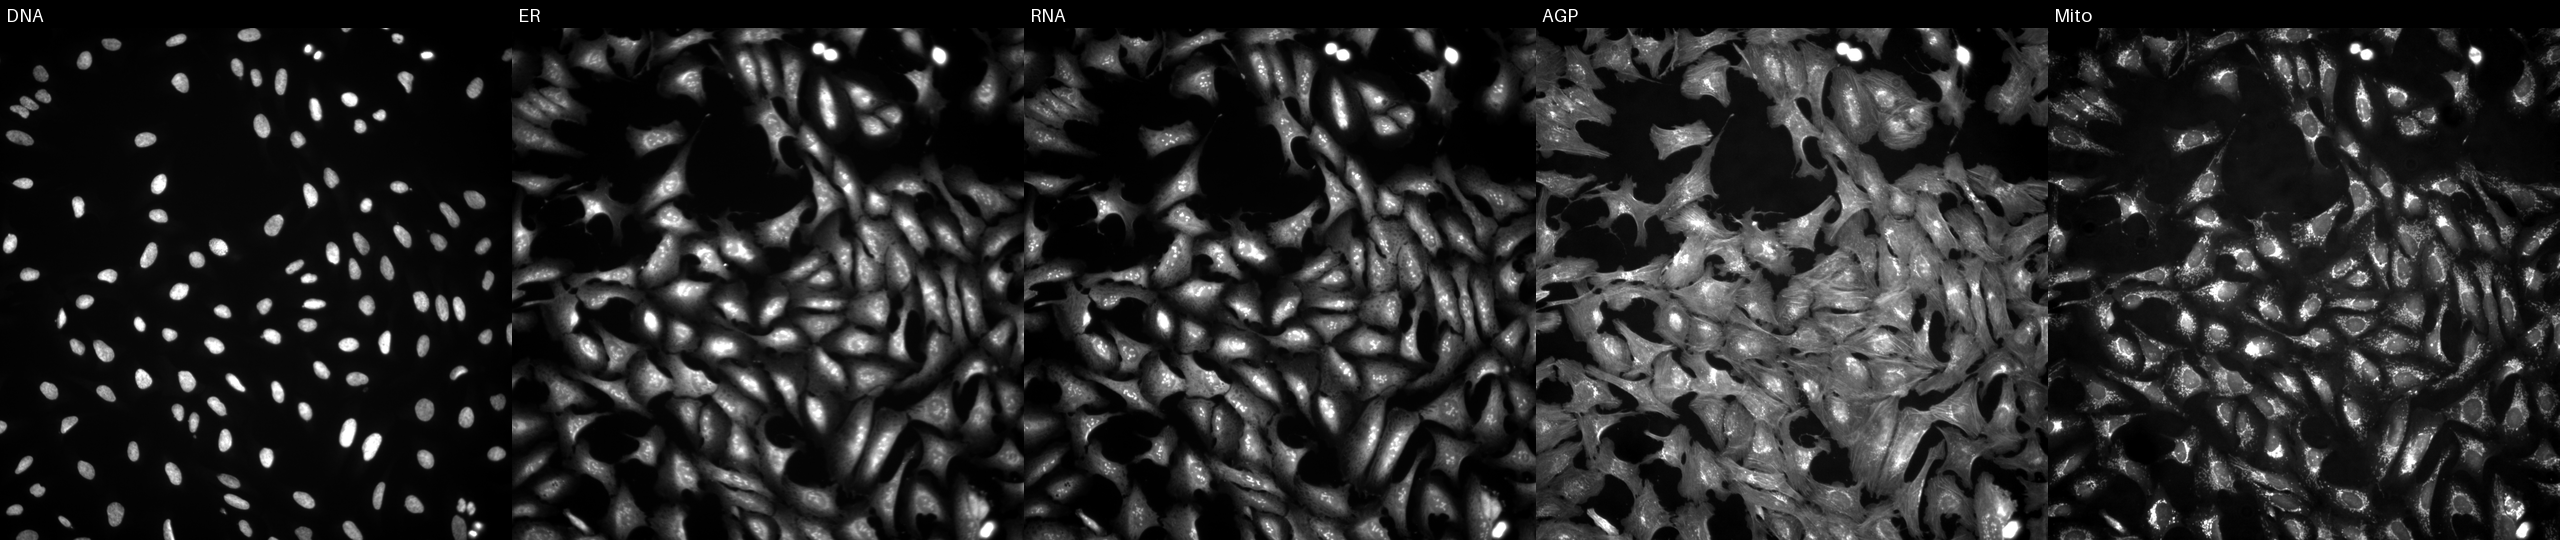
Five-channel Cell Painting image of U2OS cells with MRPL23 overexpressed (ORF) (JUMP id JCP2022_901335). Panels show, left to right, Hoechst 33342, concanavalin A, SYTO 14, phalloidin and WGA, MitoTracker. Source 4, plate BR00124784, well P08.